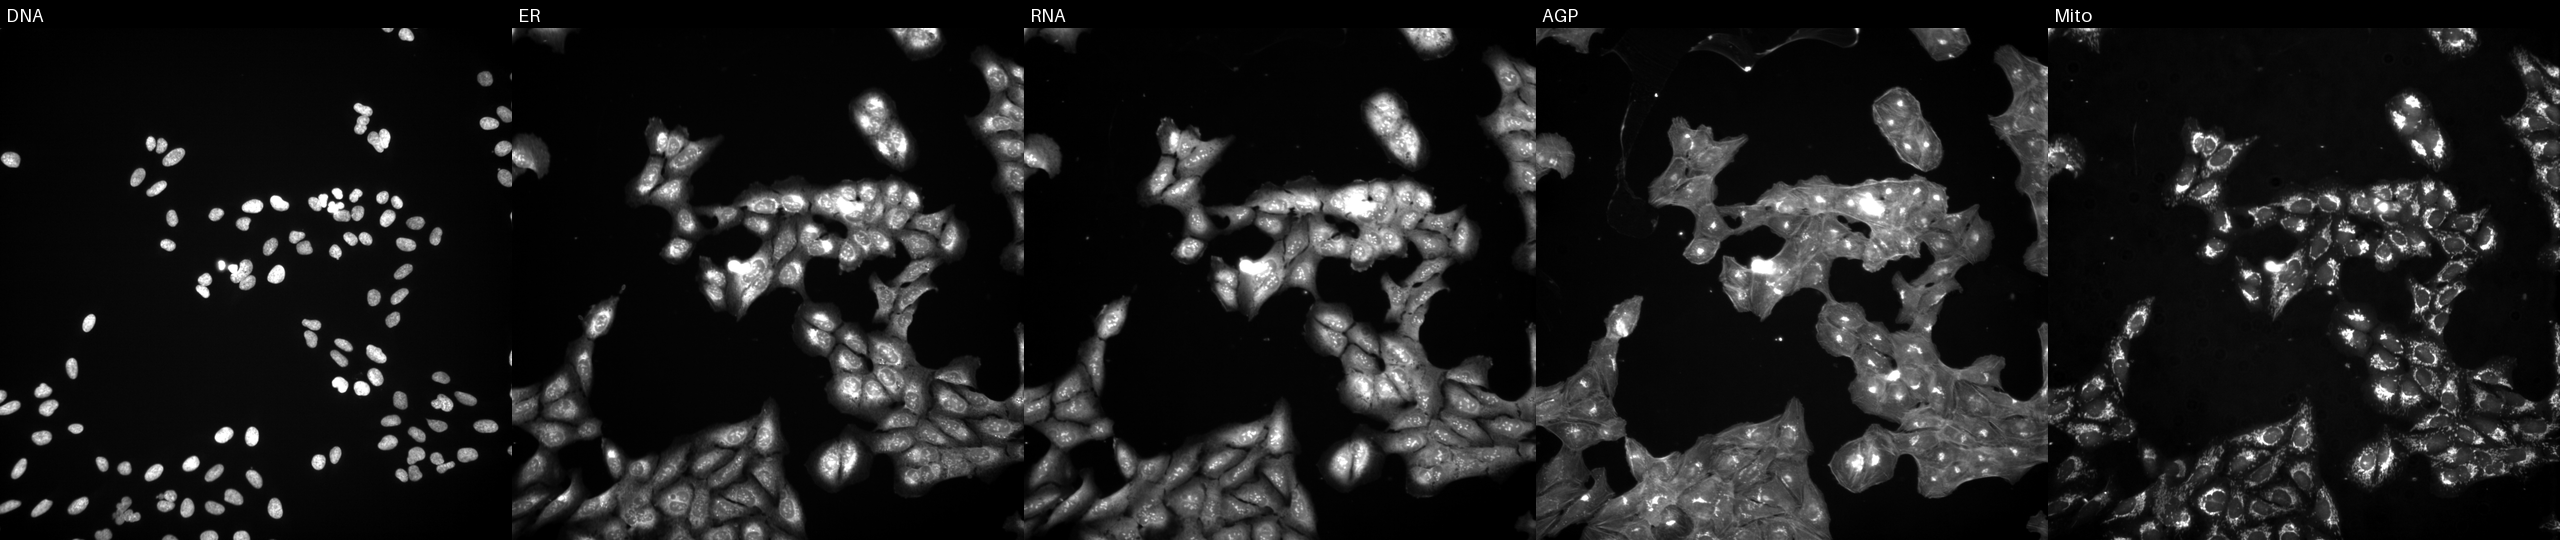
High-content fluorescence microscopy (Cell Painting). Cell line: U2OS. Perturbation: exposed to a small-molecule compound (InChIKey ULEHMWWQIZHLHN-UHFFFAOYSA-N) (JUMP id JCP2022_089941). Panels show, left to right, DNA, ER, RNA, AGP, and Mito. Source 3, plate BR5867b3, well O22.